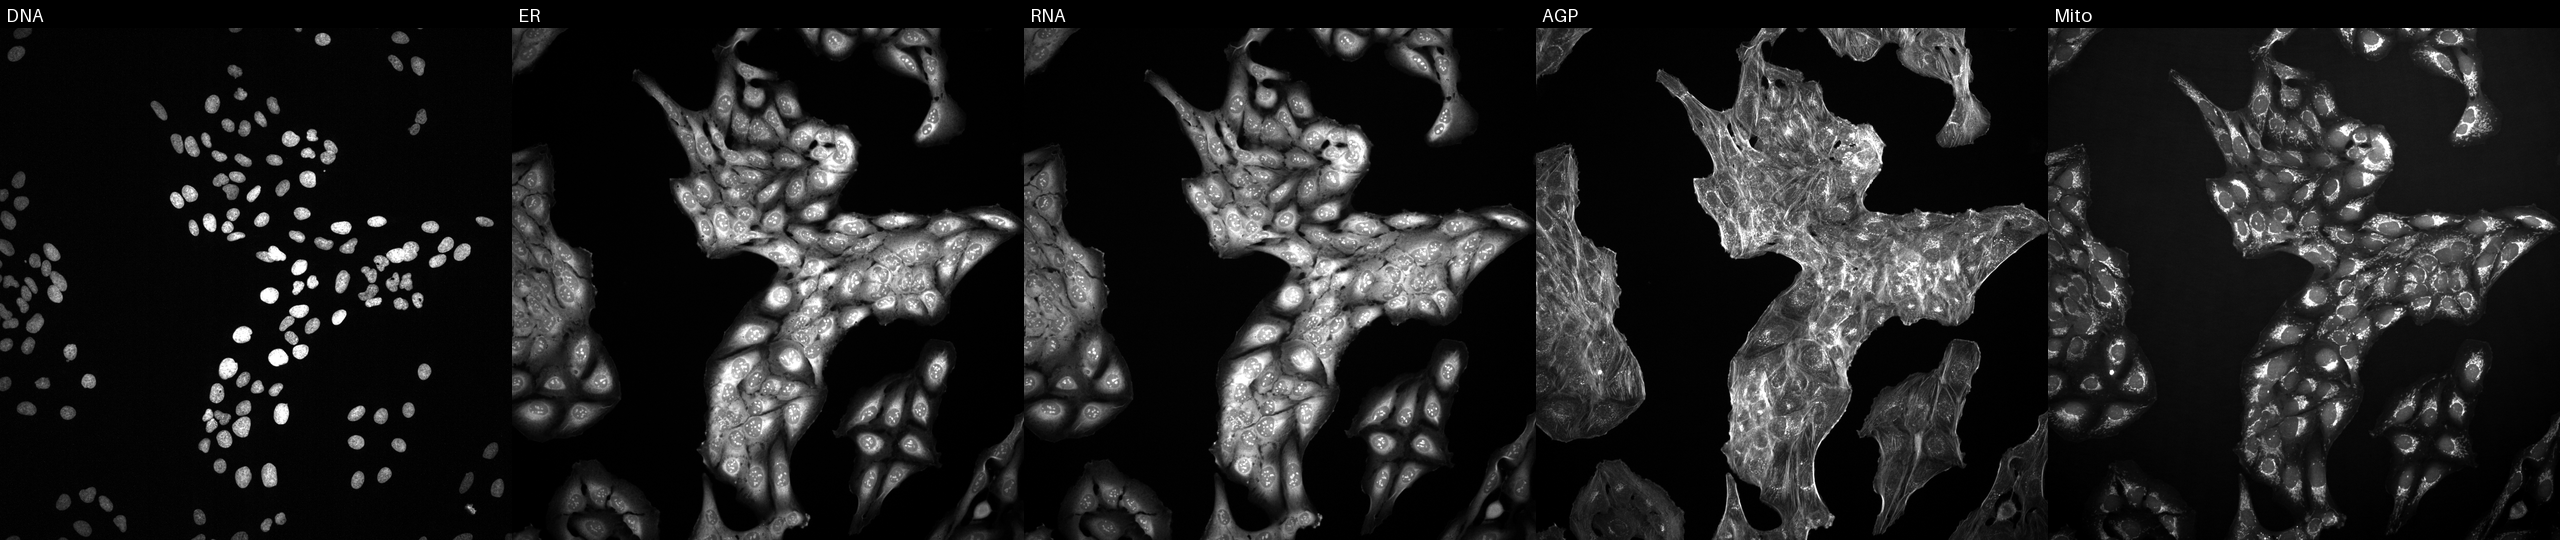
High-content fluorescence microscopy (Cell Painting). Cell line: U2OS. Perturbation: perturbed with a small-molecule compound (InChIKey ROBYKNONIPZMTK-UHFFFAOYSA-N) (JUMP id JCP2022_079617). Panels show, left to right, Hoechst 33342, concanavalin A, SYTO 14, phalloidin and WGA, MitoTracker.